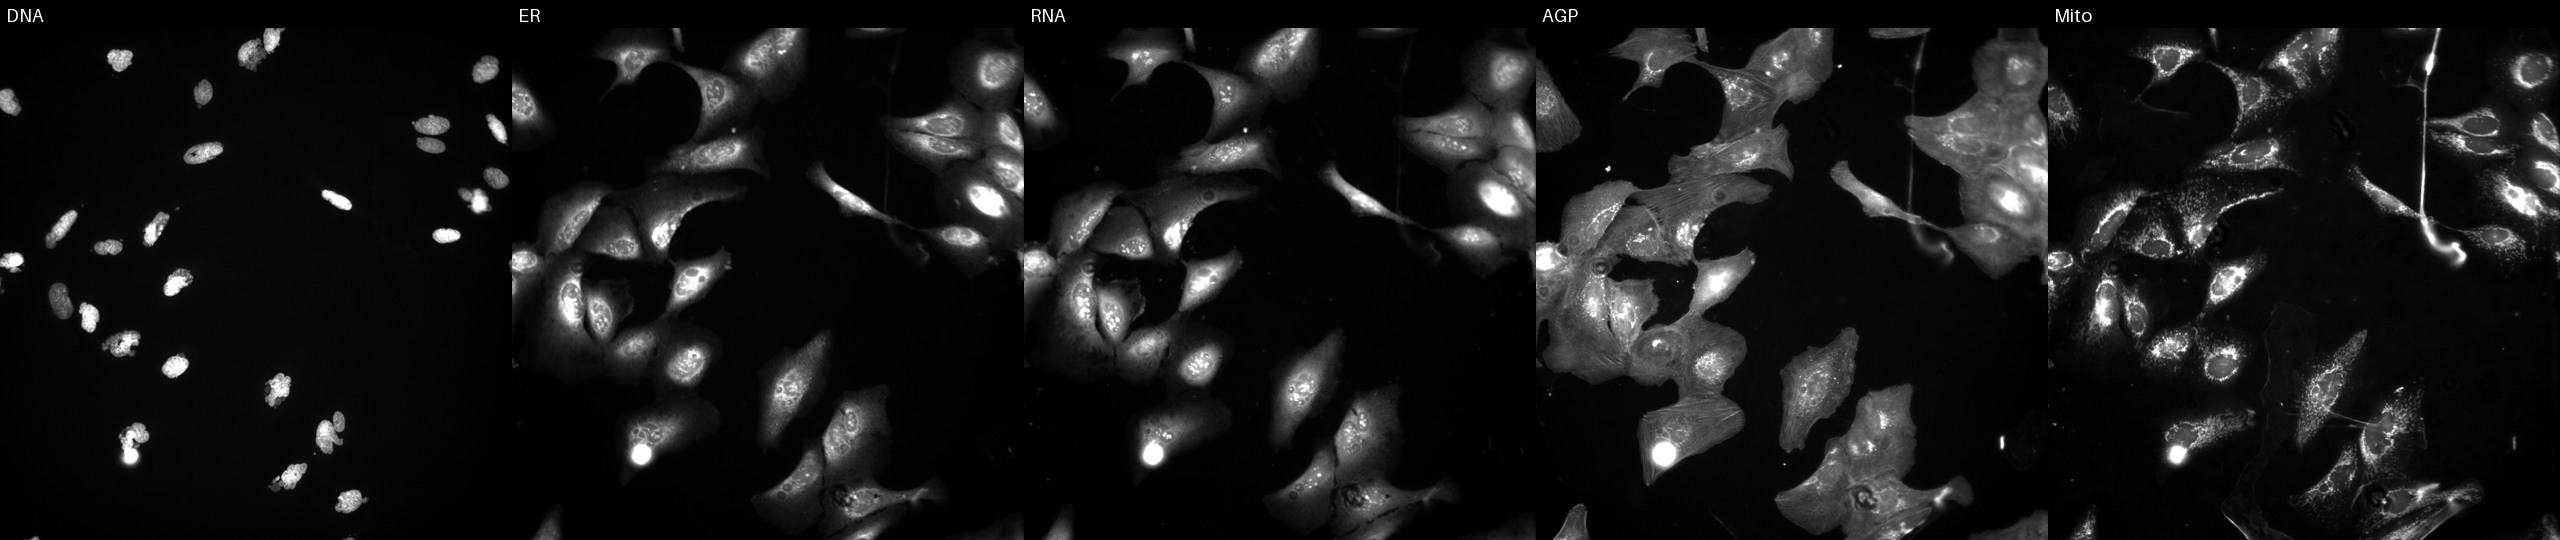
This image strip shows the five Cell Painting channels for a single field of U2OS cells treated with AMG900 (positive-control compound) (JUMP id JCP2022_037716). Channels (left→right): DNA, ER, RNA, AGP, and Mito. Source 3, plate BR5867a3, well B01.